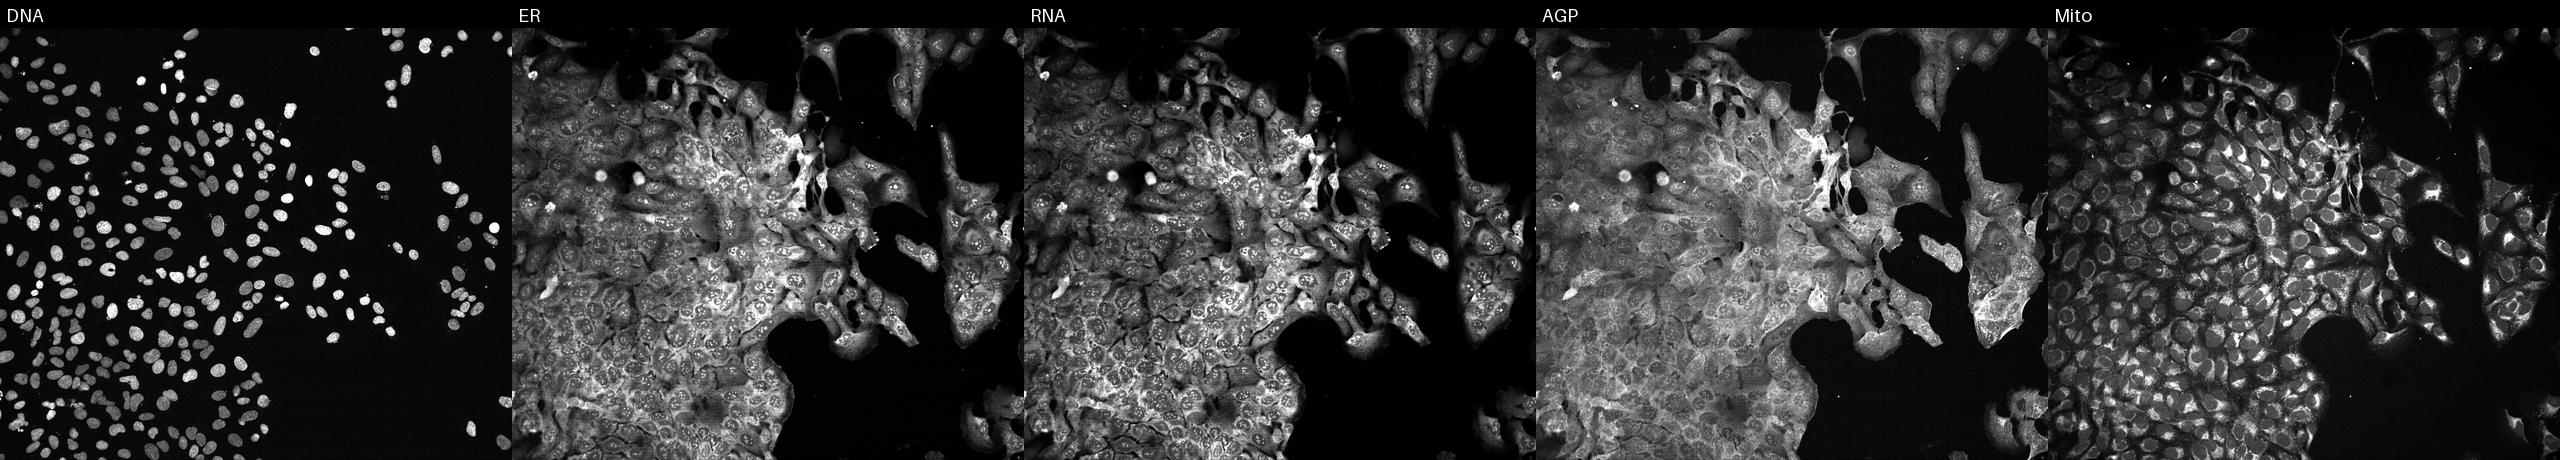
High-content fluorescence microscopy (Cell Painting). Cell line: U2OS. Perturbation: with RHOC knocked out by CRISPR (JUMP id JCP2022_805956). Panels show, left to right, Hoechst 33342, concanavalin A, SYTO 14, phalloidin and WGA, MitoTracker.